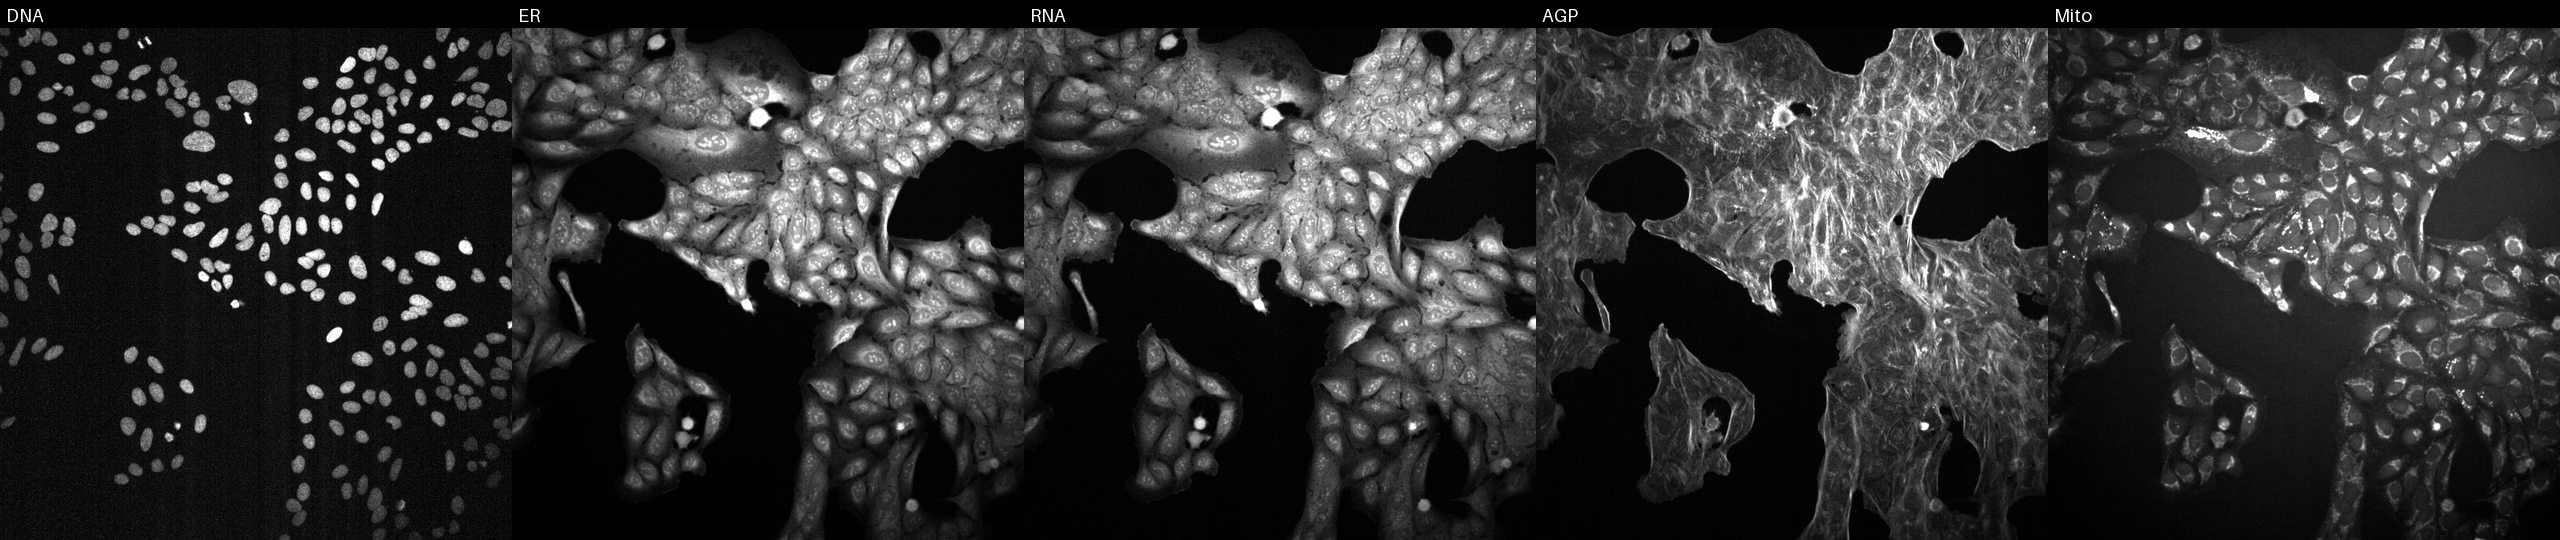
Panels show, left to right, DNA, ER, RNA, AGP, and Mito. U2OS osteosarcoma cells exposed to a small-molecule compound (InChIKey KJWGEXJCWCYEMI-UHFFFAOYSA-N). Cell Painting assay, JUMP-CP dataset.